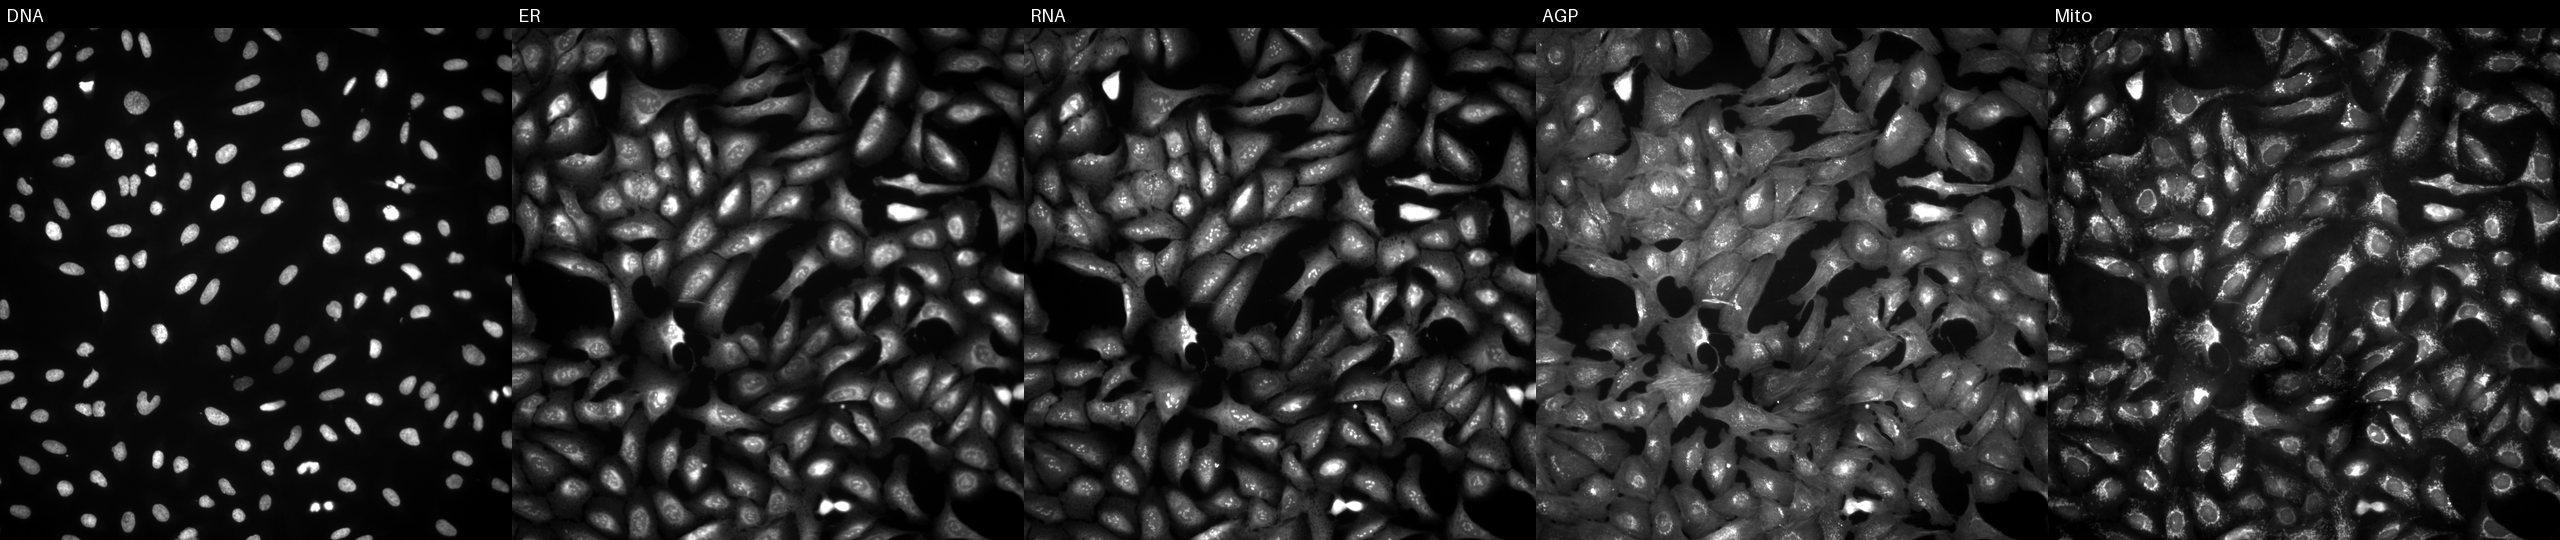
Channels (left→right): DNA (nuclei); ER (endoplasmic reticulum); RNA (nucleoli and cytoplasmic RNA); AGP (actin cytoskeleton, Golgi, and plasma membrane); Mito (mitochondria). U2OS osteosarcoma cells with RABGGTB overexpressed (ORF) (JUMP id JCP2022_901278). Cell Painting assay, JUMP-CP dataset. Source 4, plate BR00124790, well I19.